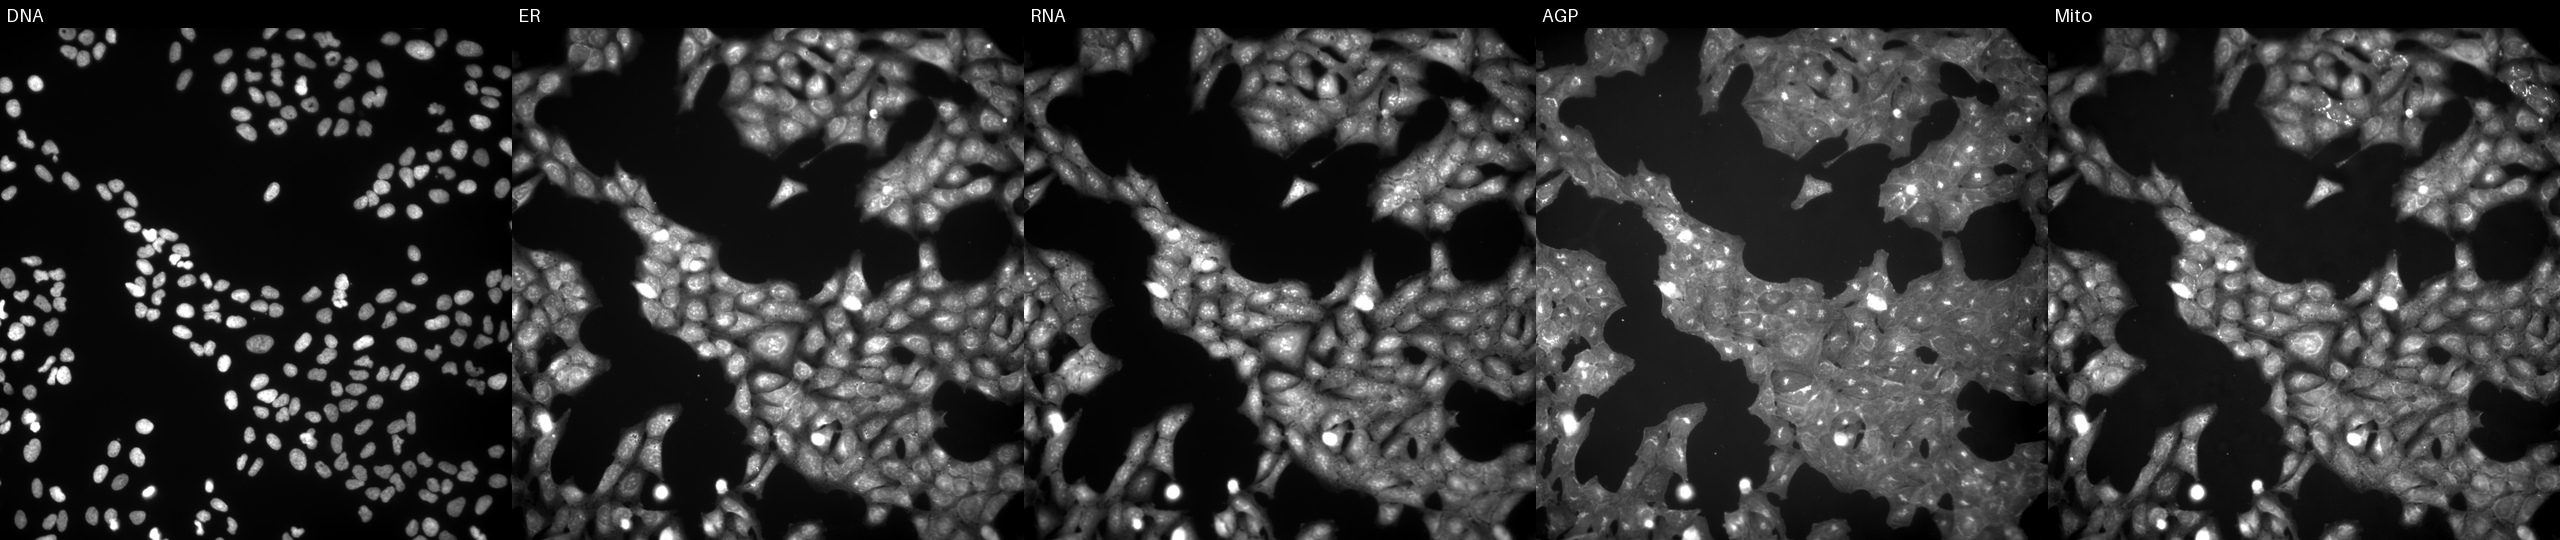
JUMP Cell Painting — COMPOUND plate. U2OS cells exposed to the positive-control compound NVS-PAK1-1 (JUMP id JCP2022_064022). Panels show, left to right, Hoechst 33342, concanavalin A, SYTO 14, phalloidin and WGA, MitoTracker.